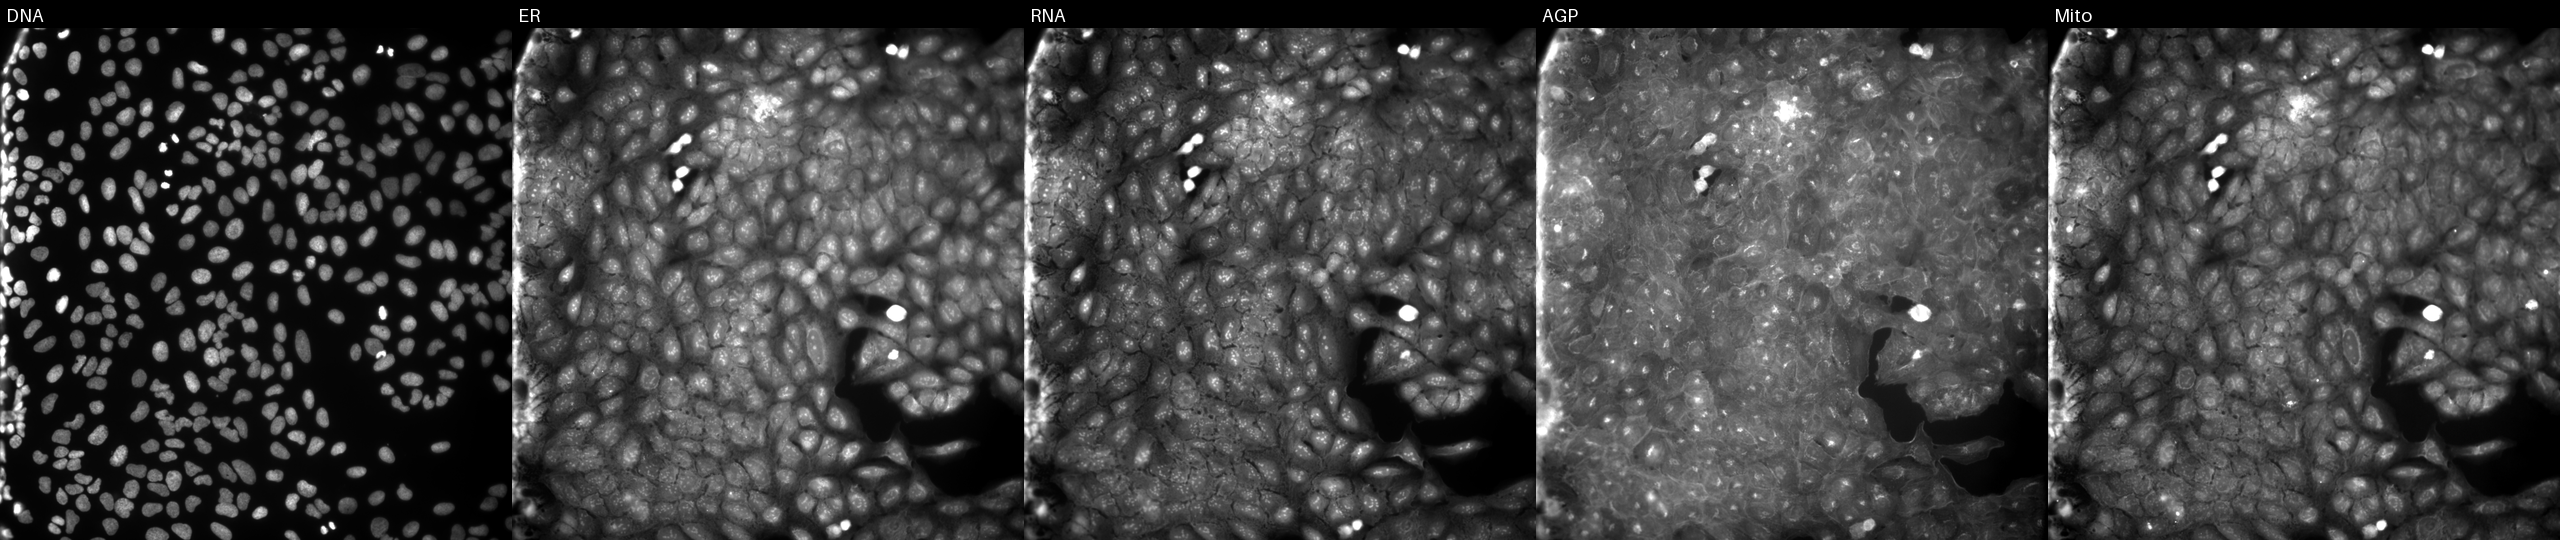
Five-channel Cell Painting image of U2OS cells exposed to a small-molecule compound (InChIKey NHVKSDMVCUUQNU-UHFFFAOYSA-N). Panels show, left to right, DNA (nuclei); ER (endoplasmic reticulum); RNA (nucleoli and cytoplasmic RNA); AGP (actin cytoskeleton, Golgi, and plasma membrane); Mito (mitochondria).